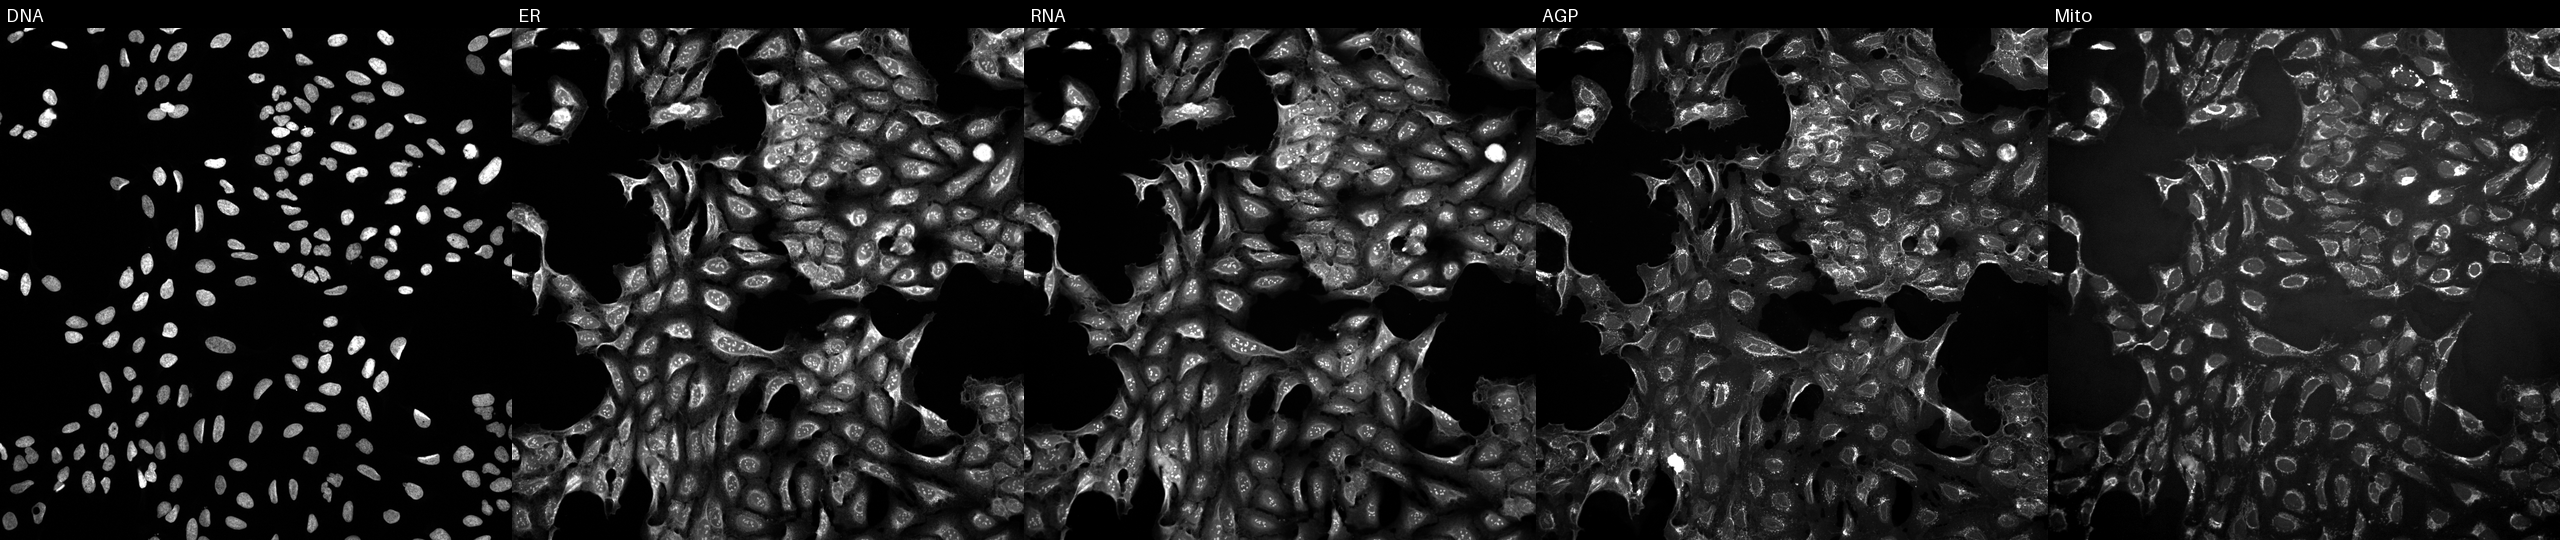
JUMP Cell Painting — TARGET2 plate. U2OS cells exposed to DMSO alone as a negative control. Channels (left→right): DNA, ER, RNA, AGP, and Mito.